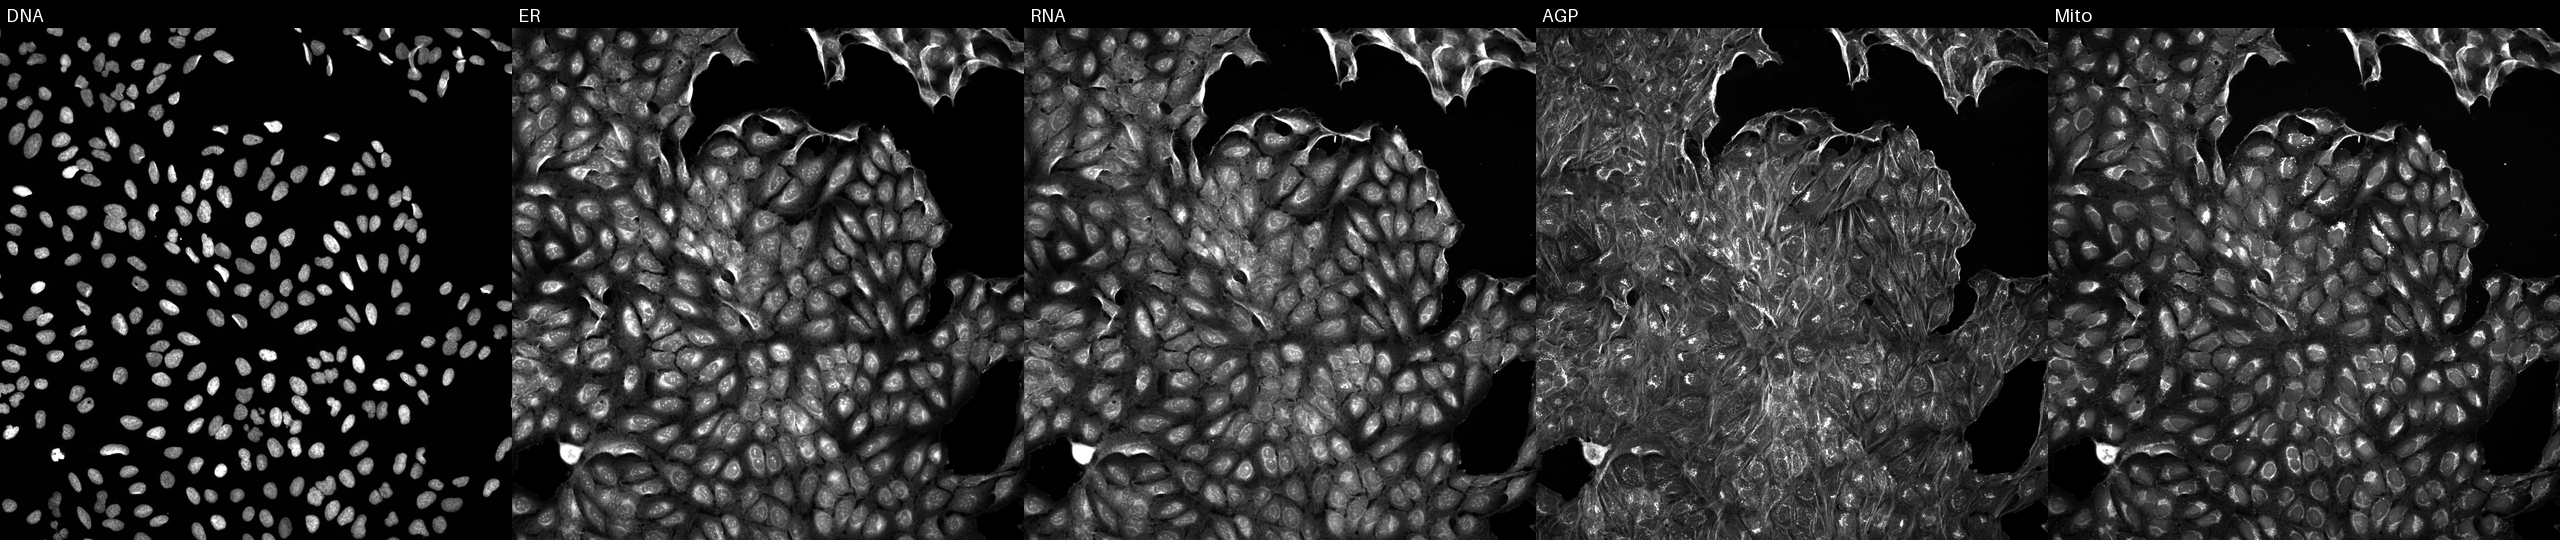
U2OS cells, Cell Painting assay, exposed to DMSO alone as a negative control (JUMP id JCP2022_033924). The five panels, left to right, show DNA (nuclei); ER (endoplasmic reticulum); RNA (nucleoli and cytoplasmic RNA); AGP (actin cytoskeleton, Golgi, and plasma membrane); Mito (mitochondria). Each panel is percentile-stretched 16-bit fluorescence.